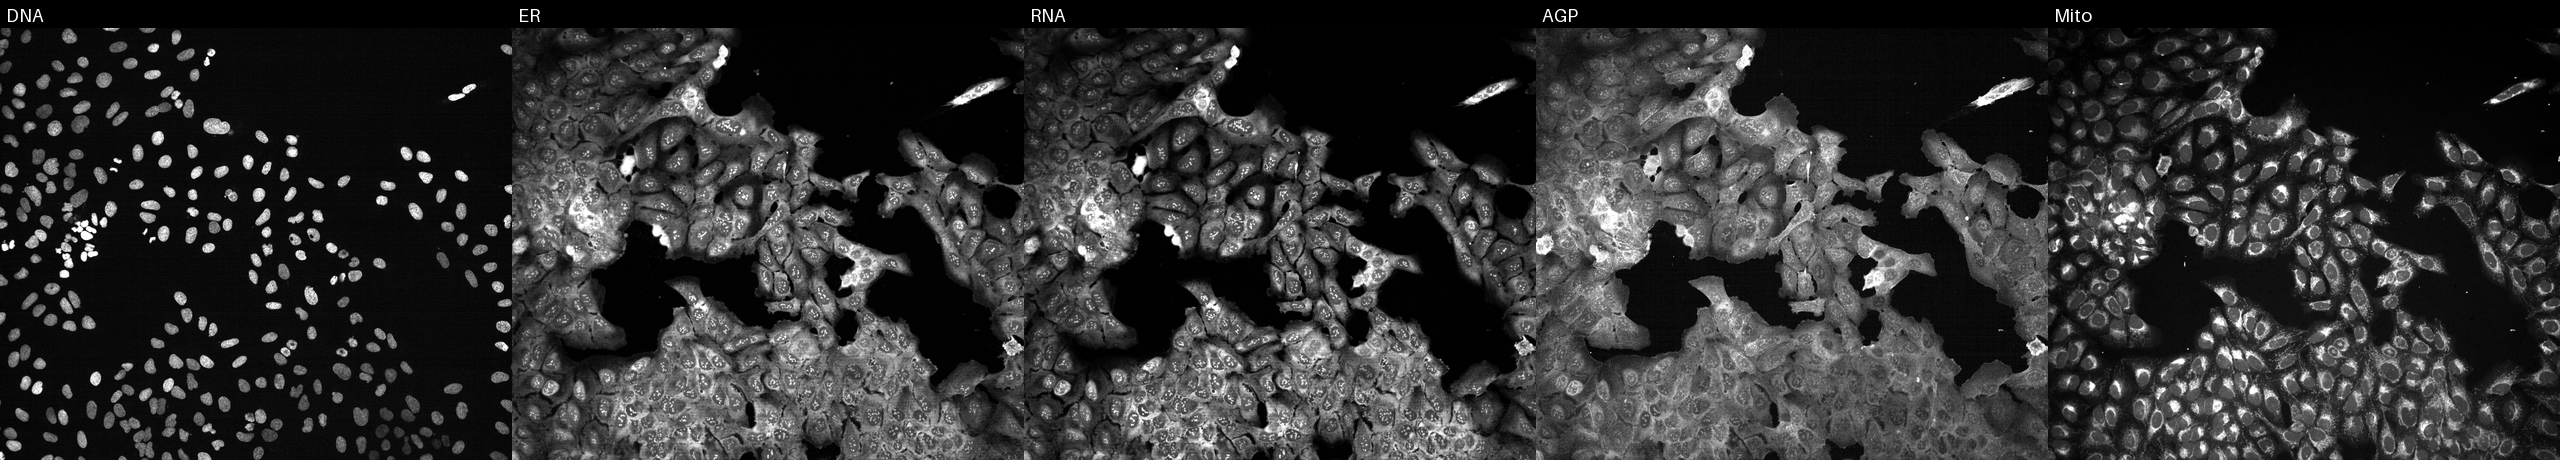
U2OS cells, Cell Painting assay, with LAMB3 knocked out by CRISPR (JUMP id JCP2022_803773). Panels show, left to right, DNA (nuclei); ER (endoplasmic reticulum); RNA (nucleoli and cytoplasmic RNA); AGP (actin cytoskeleton, Golgi, and plasma membrane); Mito (mitochondria). Each panel is percentile-stretched 16-bit fluorescence.